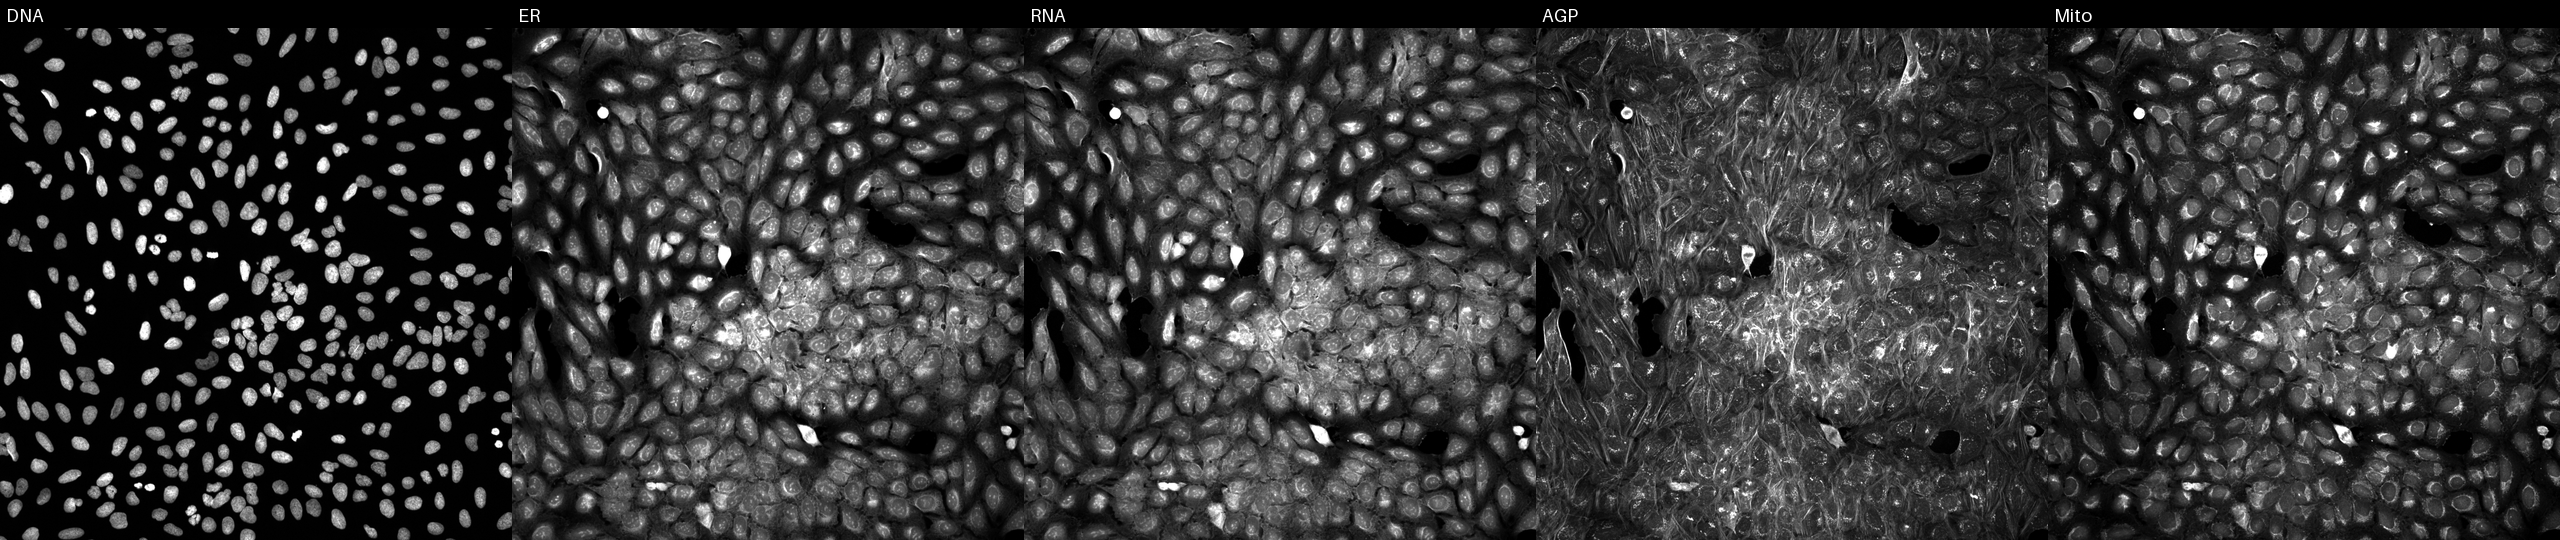
High-content fluorescence microscopy (Cell Painting). Cell line: U2OS. Perturbation: perturbed with a small-molecule compound (InChIKey KRCLIMGGYYCNDX-UHFFFAOYSA-N) [SMILES: O=C(CN1C(=O)COc2ccccc21)N(Cc1ccccc1)Cc1ccccn1]. The five panels, left to right, show DNA, ER, RNA, AGP, and Mito. Source 5, plate APTJUM105, well G15.